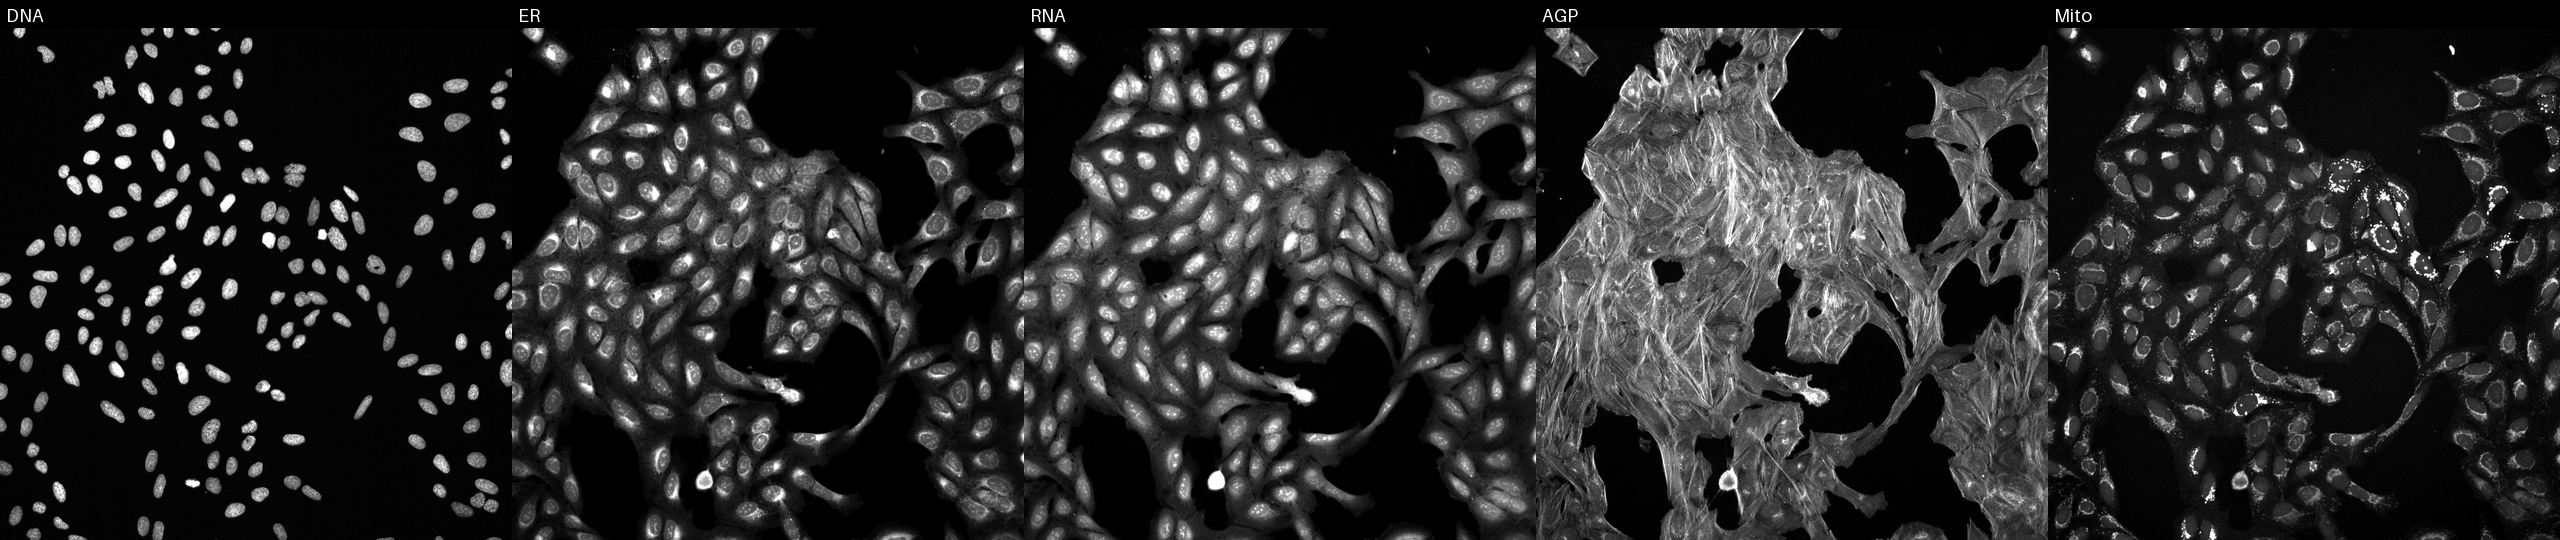
JUMP Cell Painting — TARGET2 plate. U2OS cells exposed to a small-molecule compound [SMILES: O=C(O)CC(O)(CC(=O)O)C(=O)O]. Panels show, left to right, DNA, ER, RNA, AGP, and Mito. Source 6, plate 110000293081, well L12.